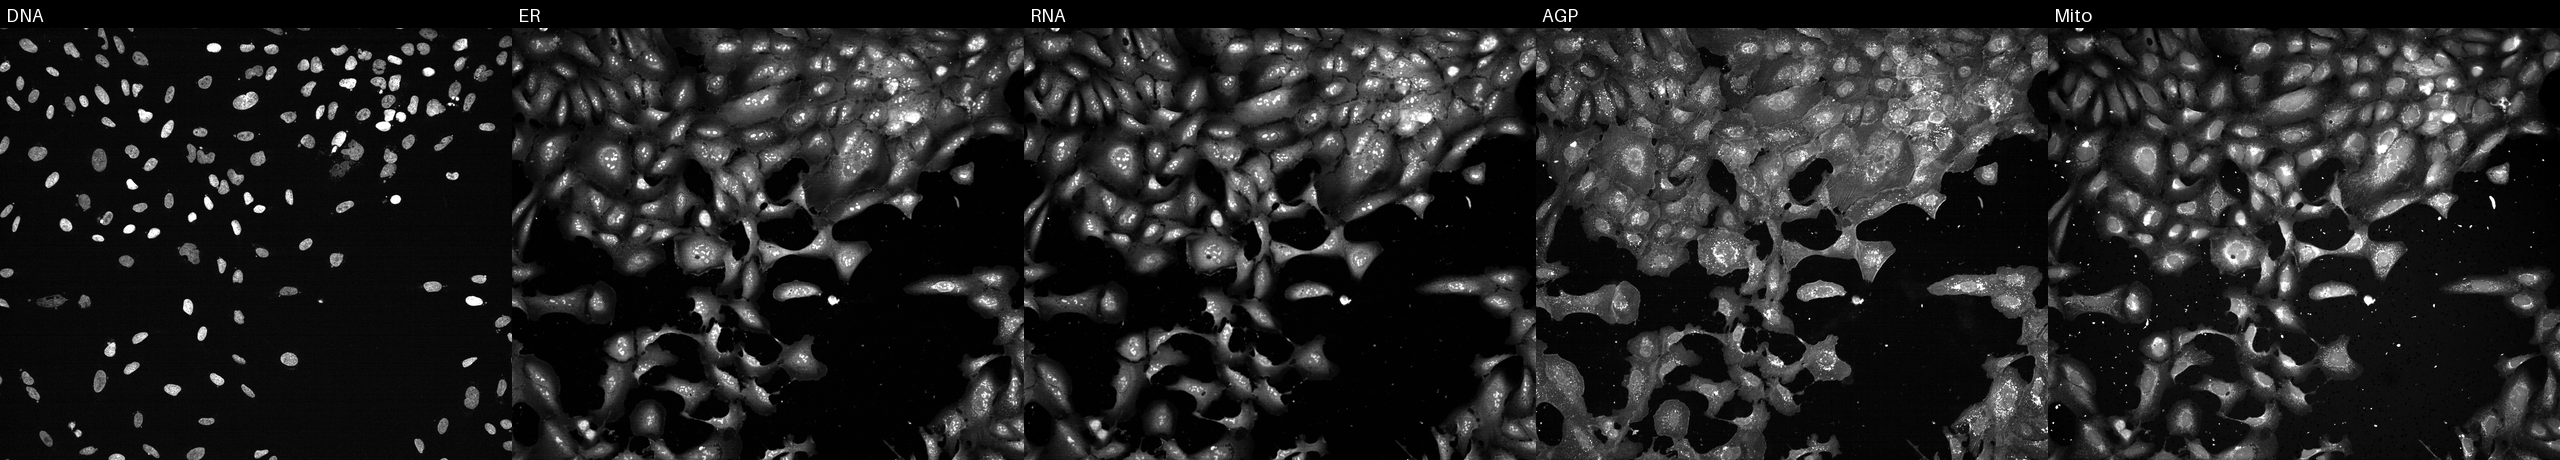
This image strip shows the five Cell Painting channels for a single field of U2OS cells following CRISPR knockout of ARL2 (JUMP id JCP2022_800586). Channels (left→right): Hoechst 33342, concanavalin A, SYTO 14, phalloidin and WGA, MitoTracker.